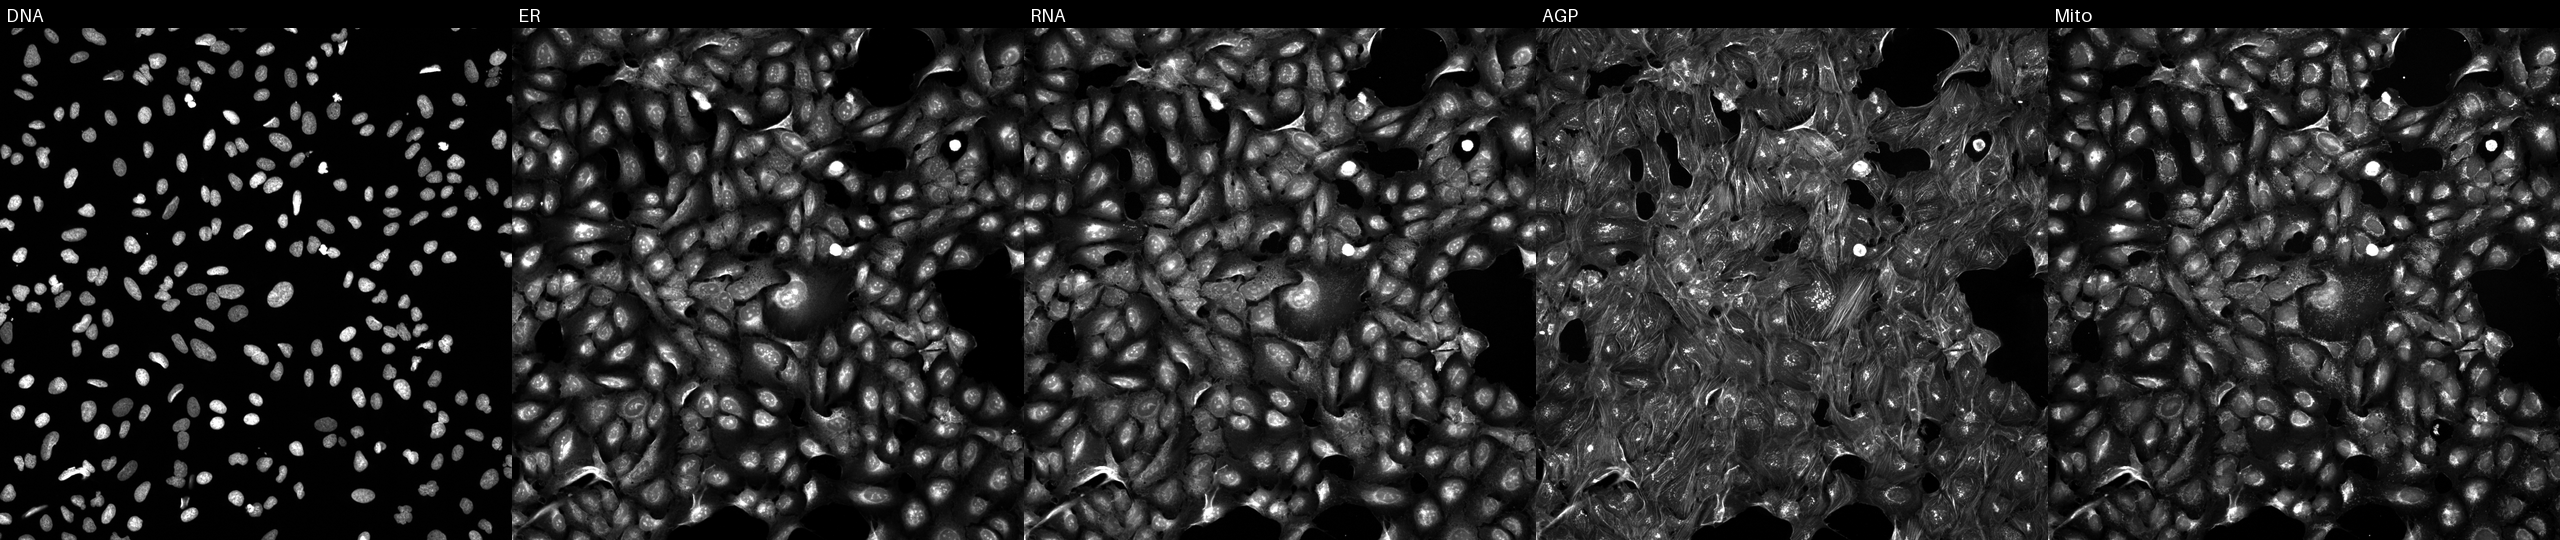
U2OS cells, Cell Painting assay, treated with TC-S-7004 (positive-control compound). Panels show, left to right, Hoechst 33342, concanavalin A, SYTO 14, phalloidin and WGA, MitoTracker. Each panel is percentile-stretched 16-bit fluorescence.